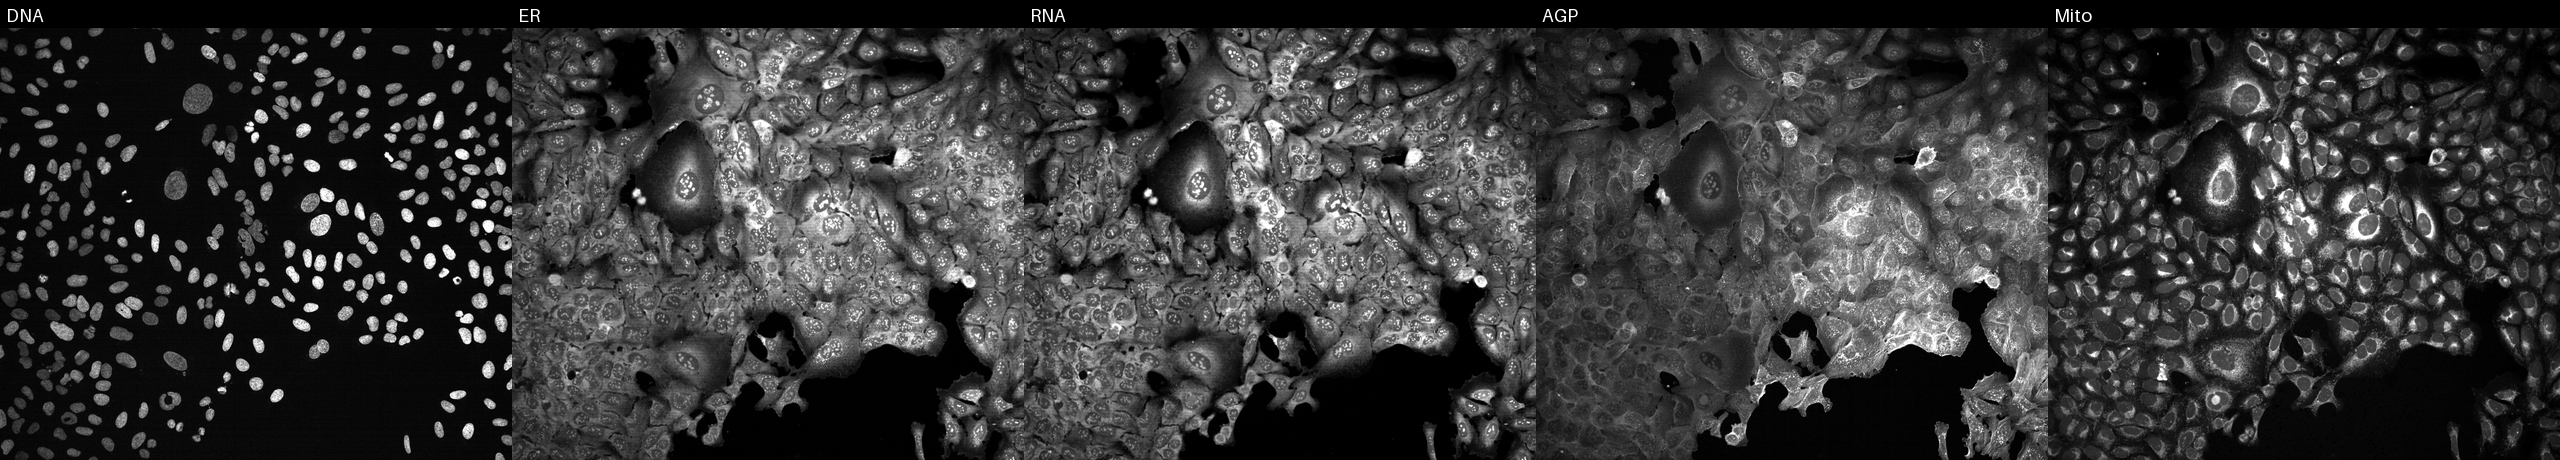
U2OS cells, Cell Painting assay, following CRISPR knockout of TBX2. Channels (left→right): Hoechst 33342, concanavalin A, SYTO 14, phalloidin and WGA, MitoTracker. Each panel is percentile-stretched 16-bit fluorescence. Source 13, plate CP-CC9-R6-19, well P12.